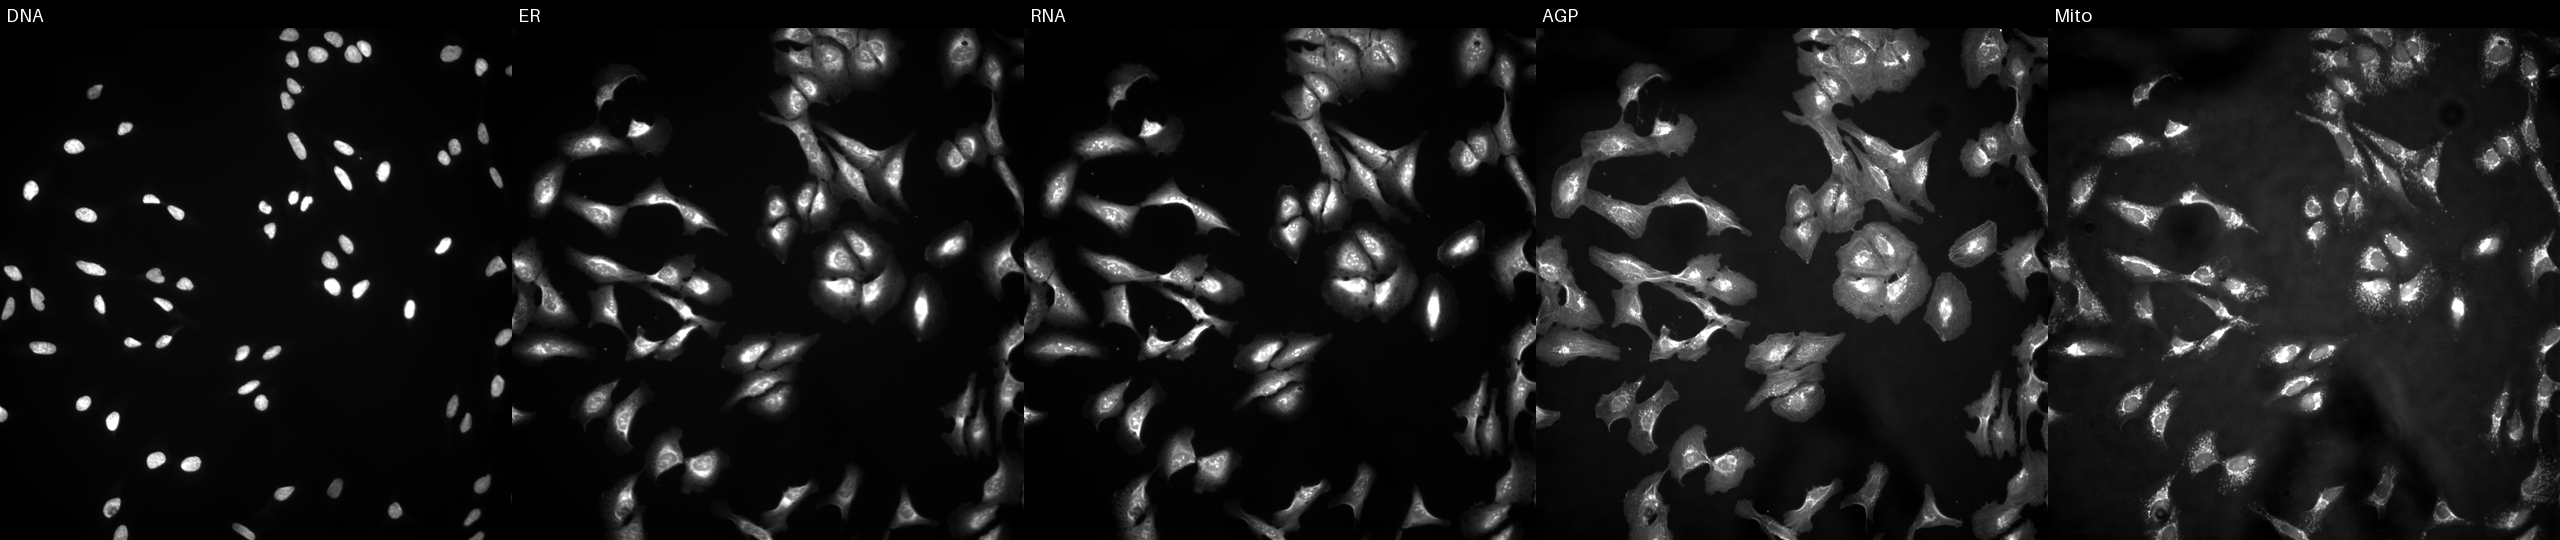
Panels show, left to right, DNA, ER, RNA, AGP, and Mito. U2OS osteosarcoma cells transduced with an ORF construct for MID2. Cell Painting assay, JUMP-CP dataset. Source 4, plate BR00121543, well A18.